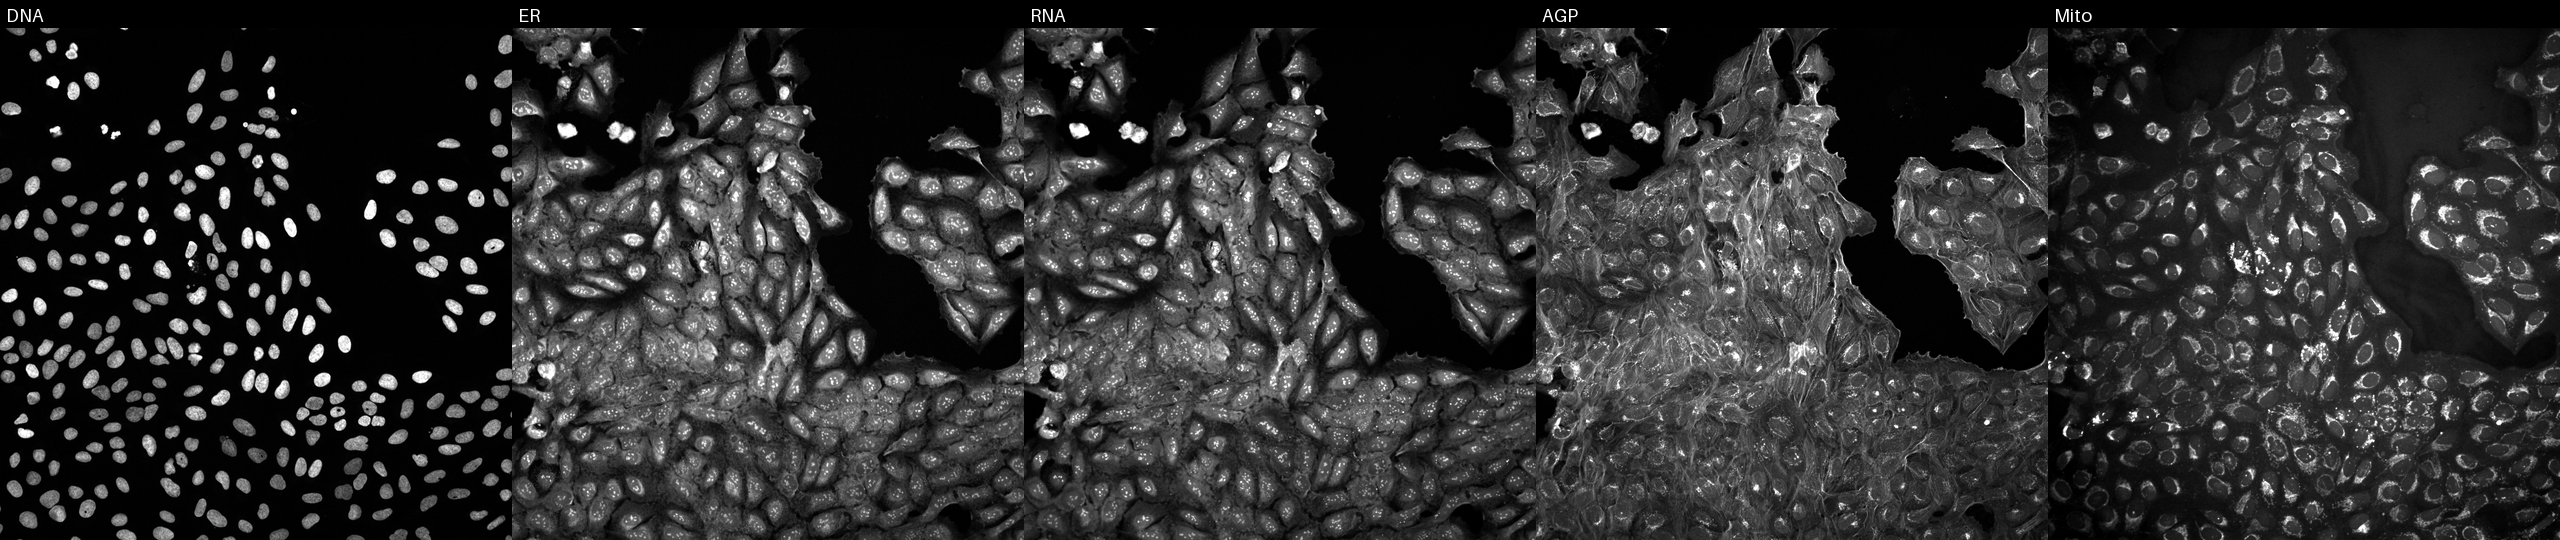
Channels (left→right): Hoechst 33342, concanavalin A, SYTO 14, phalloidin and WGA, MitoTracker. U2OS osteosarcoma cells exposed to a small-molecule compound. Cell Painting assay, JUMP-CP dataset. Source 10, plate Dest210531-152149, well M03.